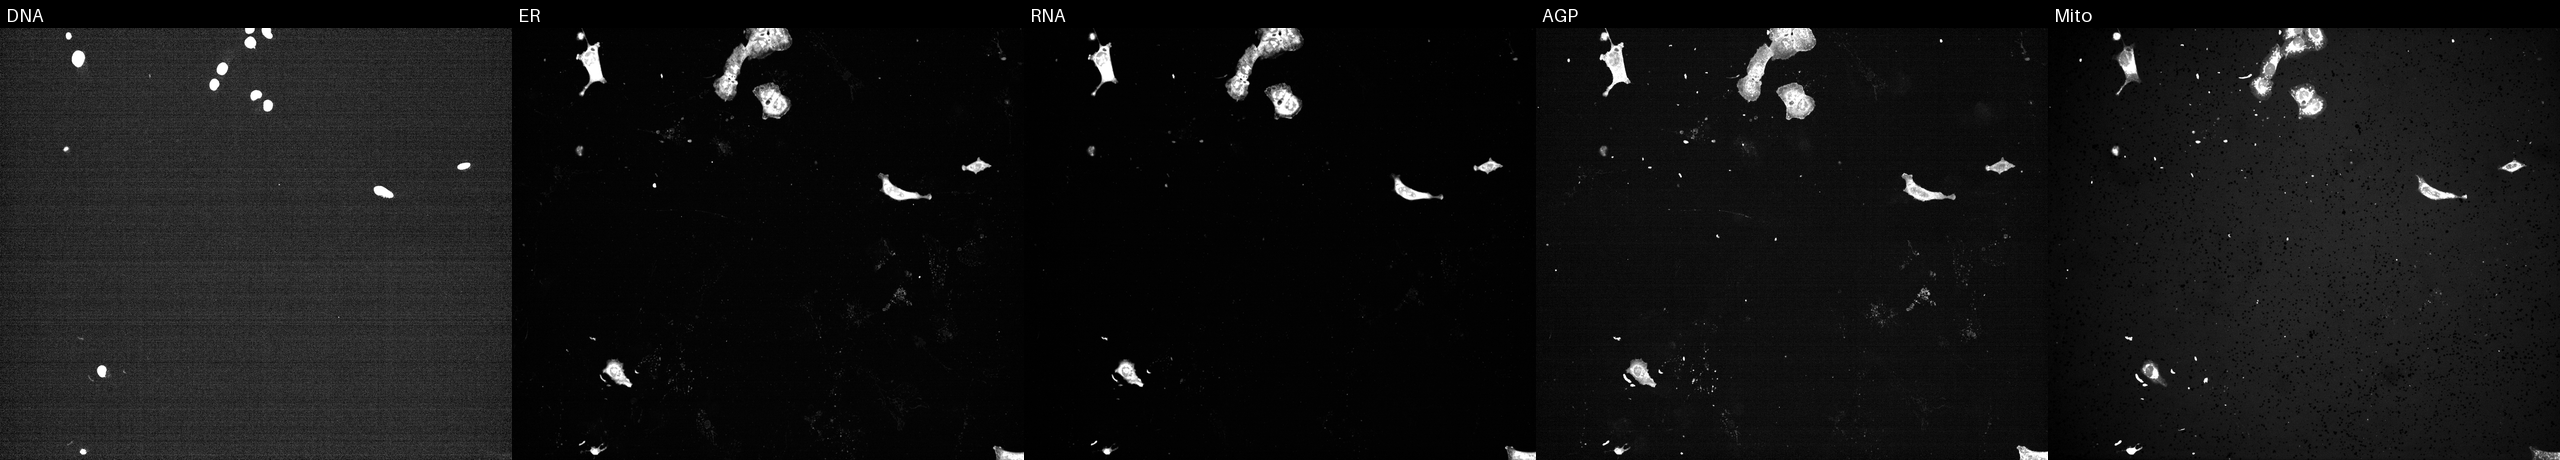
High-content fluorescence microscopy (Cell Painting). Cell line: U2OS. Perturbation: with POLR2A knocked out by CRISPR (JUMP id JCP2022_805342). Channels (left→right): DNA, ER, RNA, AGP, and Mito.